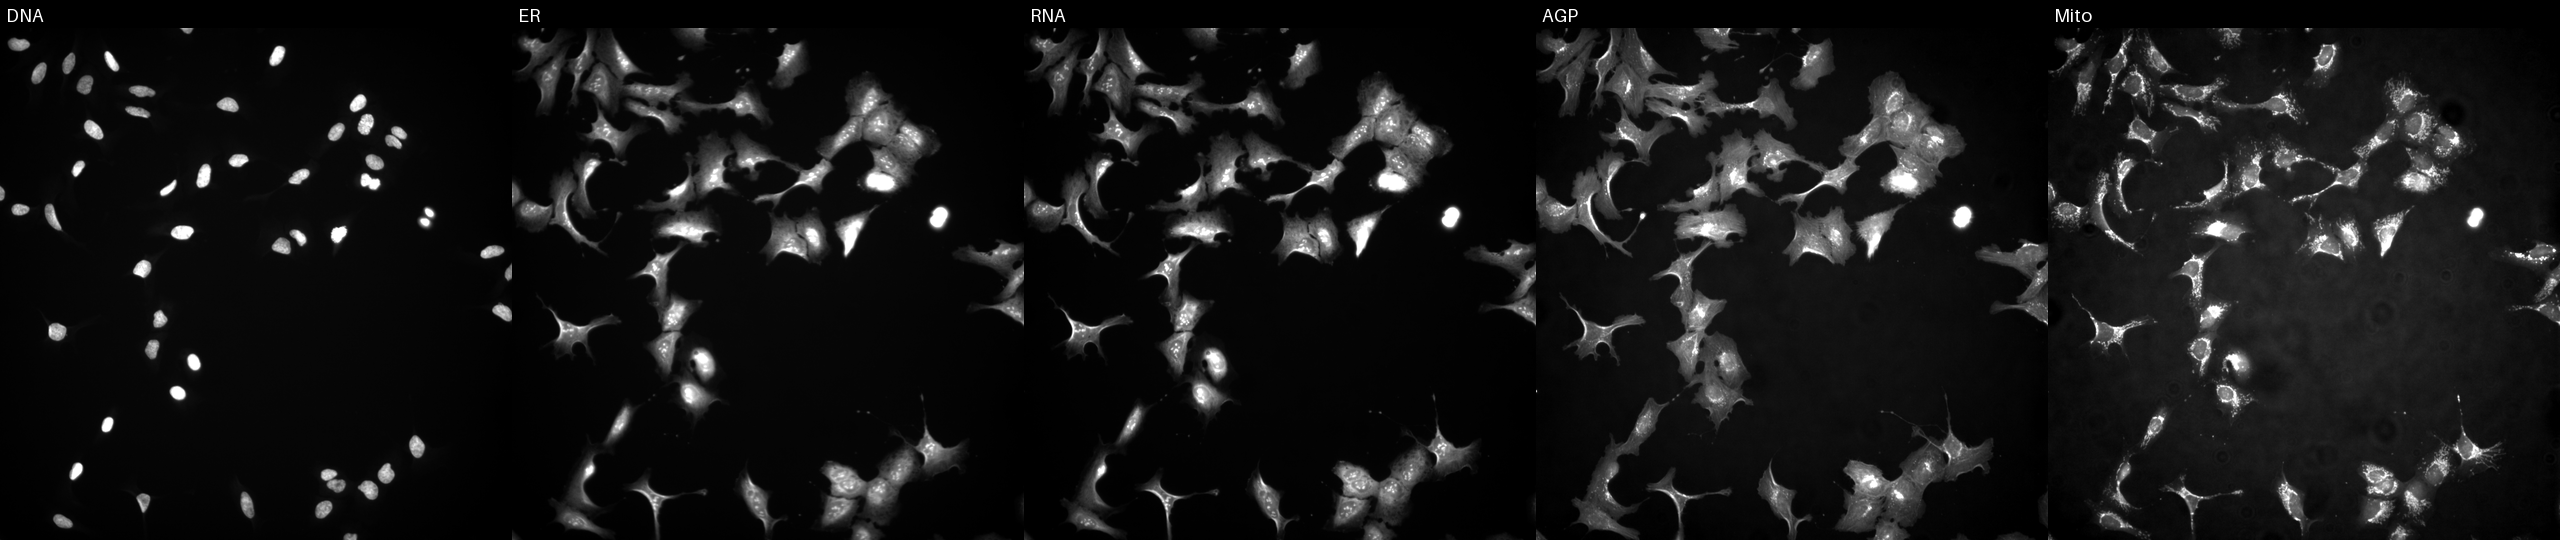
Panels show, left to right, DNA, ER, RNA, AGP, and Mito. U2OS osteosarcoma cells transduced with an ORF construct for DTX3L (JUMP id JCP2022_904731). Cell Painting assay, JUMP-CP dataset.